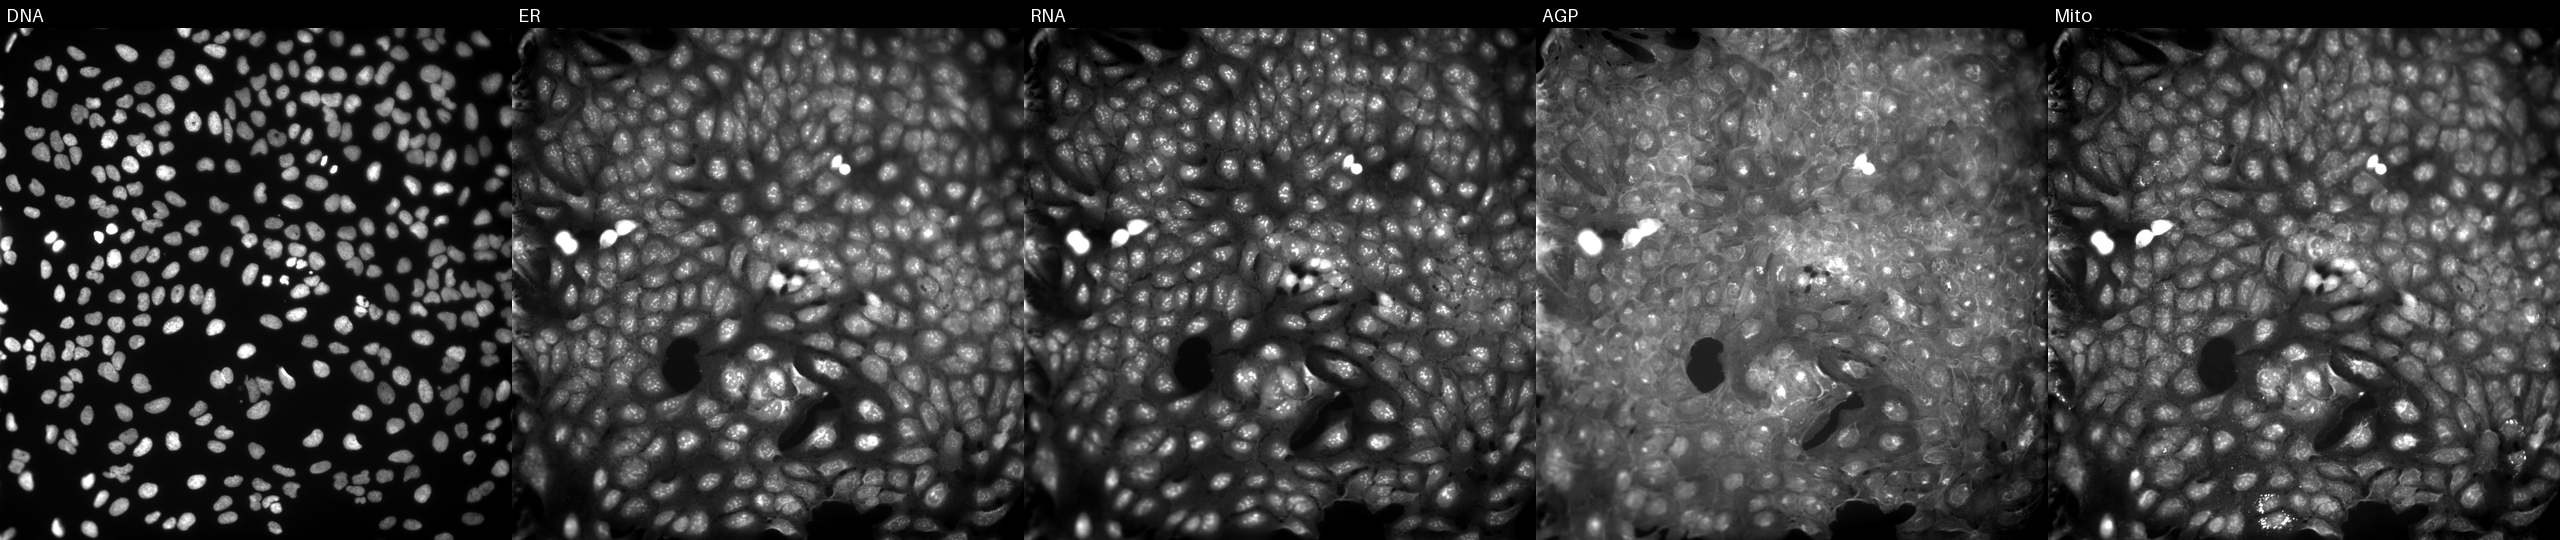
U2OS cells, Cell Painting assay, treated with a small-molecule compound. Panels show, left to right, DNA, ER, RNA, AGP, and Mito. Each panel is percentile-stretched 16-bit fluorescence.